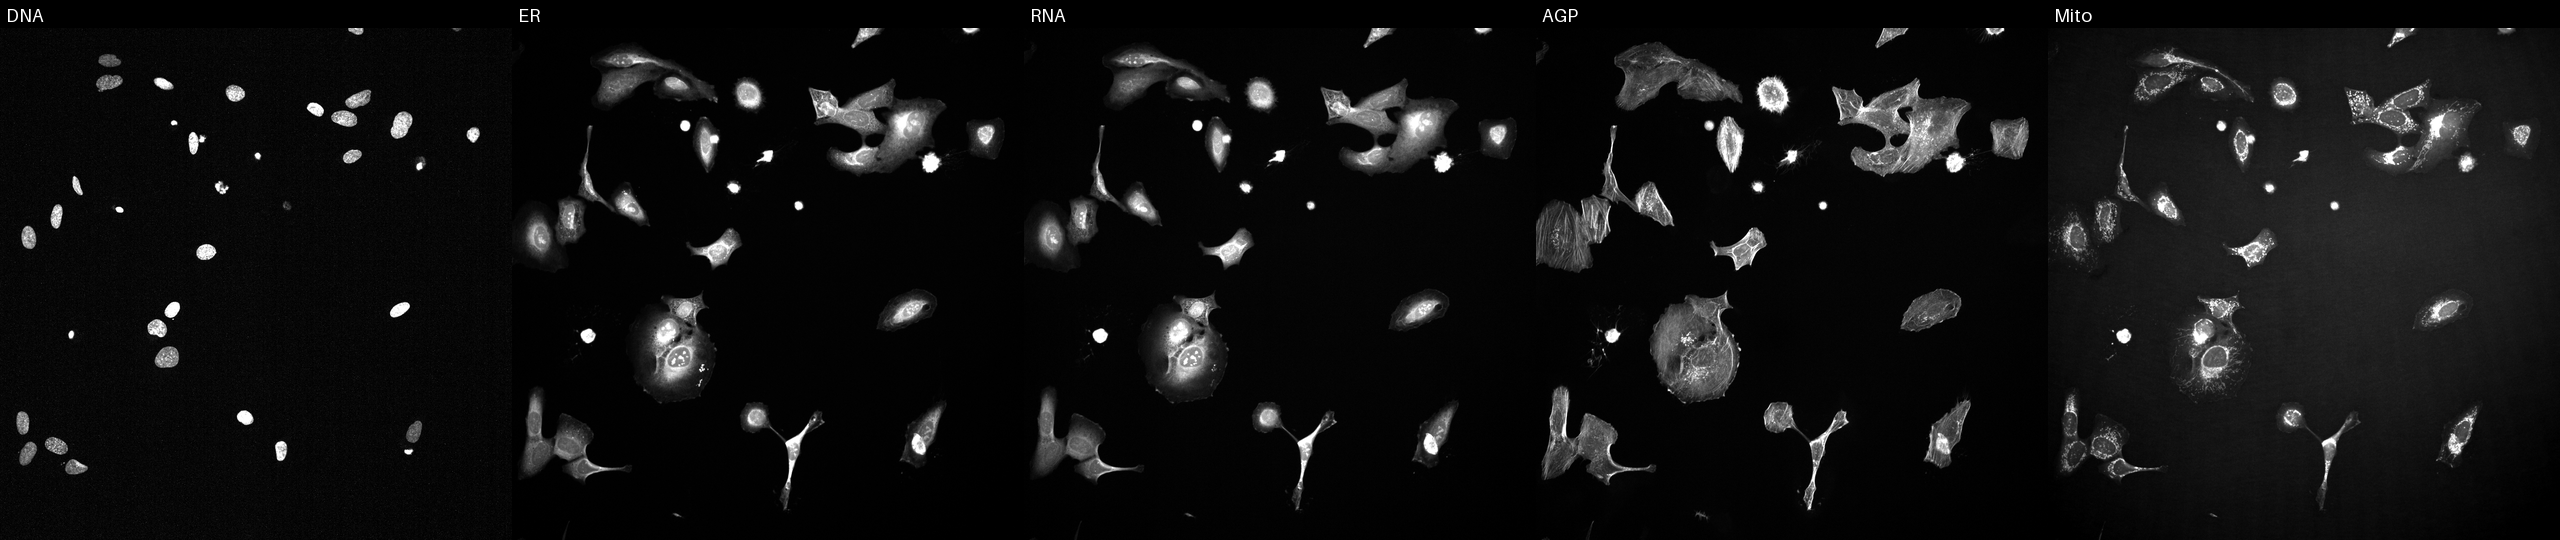
Channels (left→right): DNA, ER, RNA, AGP, and Mito. U2OS osteosarcoma cells treated with a small-molecule compound (JUMP id JCP2022_032771). Cell Painting assay, JUMP-CP dataset.